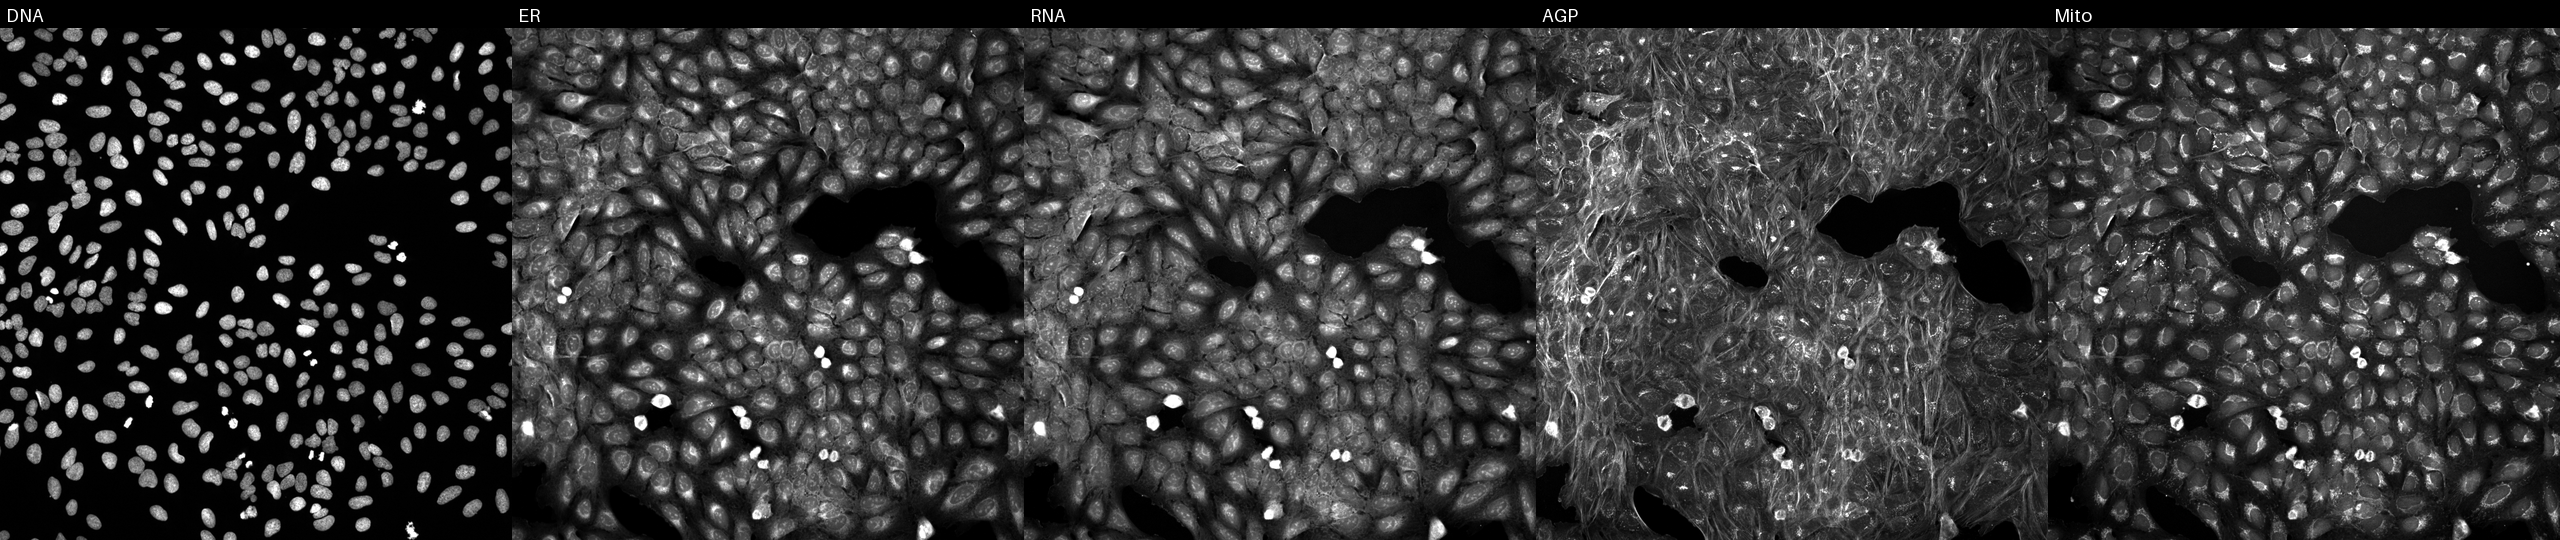
U2OS cells, Cell Painting assay, perturbed with a small-molecule compound (JUMP id JCP2022_090051). From left to right: Hoechst 33342, concanavalin A, SYTO 14, phalloidin and WGA, MitoTracker. Each panel is percentile-stretched 16-bit fluorescence. Source 5, plate ACPJUM051, well H23.